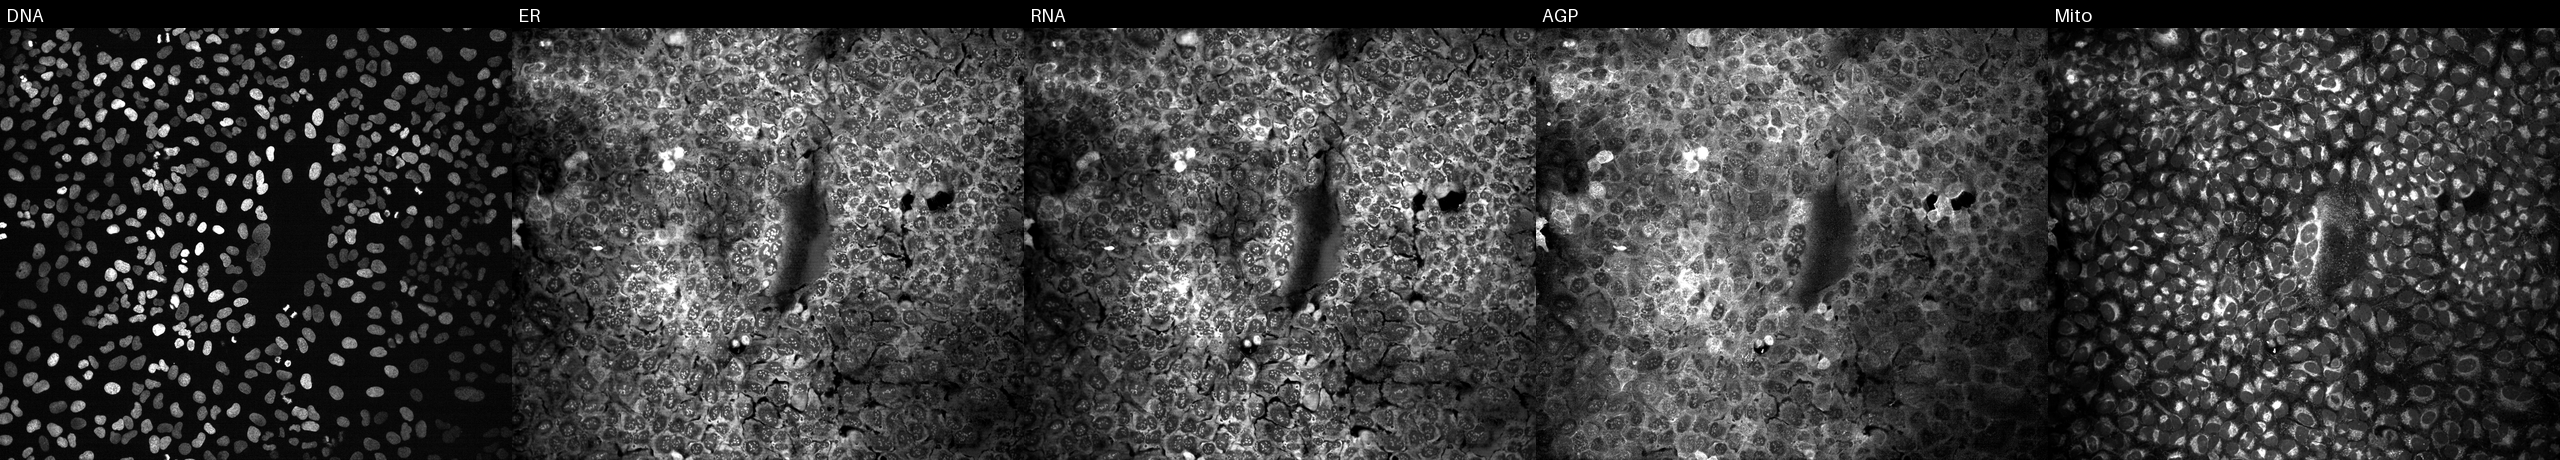
JUMP Cell Painting — CRISPR plate. U2OS cells with no CRISPR guide (negative control) (JUMP id JCP2022_800001). The five panels, left to right, show DNA (nuclei); ER (endoplasmic reticulum); RNA (nucleoli and cytoplasmic RNA); AGP (actin cytoskeleton, Golgi, and plasma membrane); Mito (mitochondria).